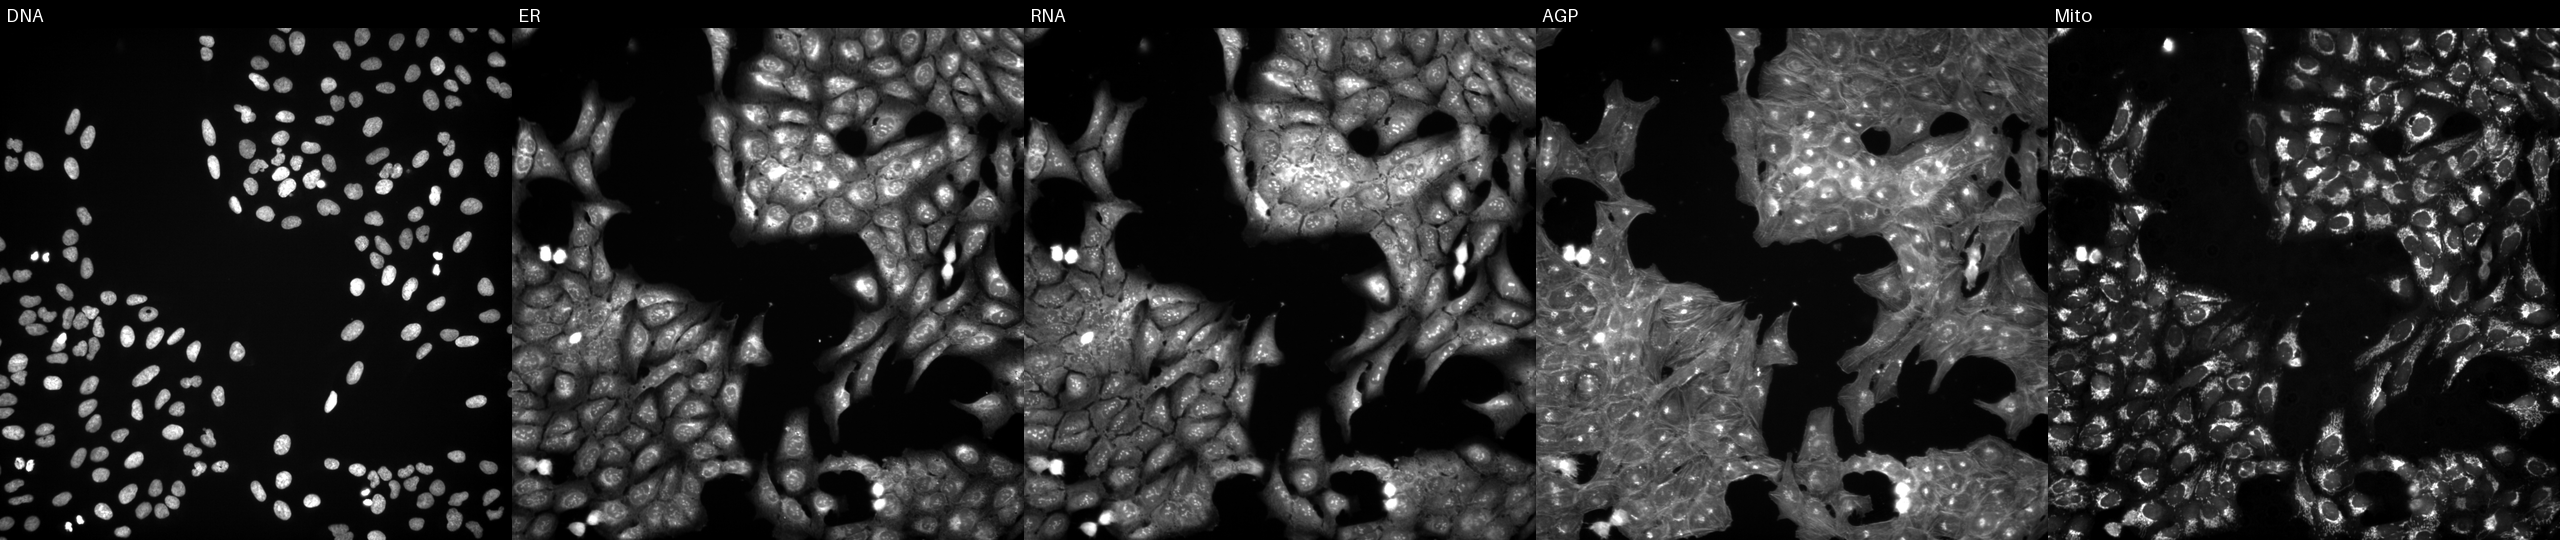
From left to right: DNA (nuclei); ER (endoplasmic reticulum); RNA (nucleoli and cytoplasmic RNA); AGP (actin cytoskeleton, Golgi, and plasma membrane); Mito (mitochondria). U2OS osteosarcoma cells treated with a small-molecule compound (InChIKey WPSYKOVAFMWVCN-UHFFFAOYSA-N) (JUMP id JCP2022_100362). Cell Painting assay, JUMP-CP dataset.